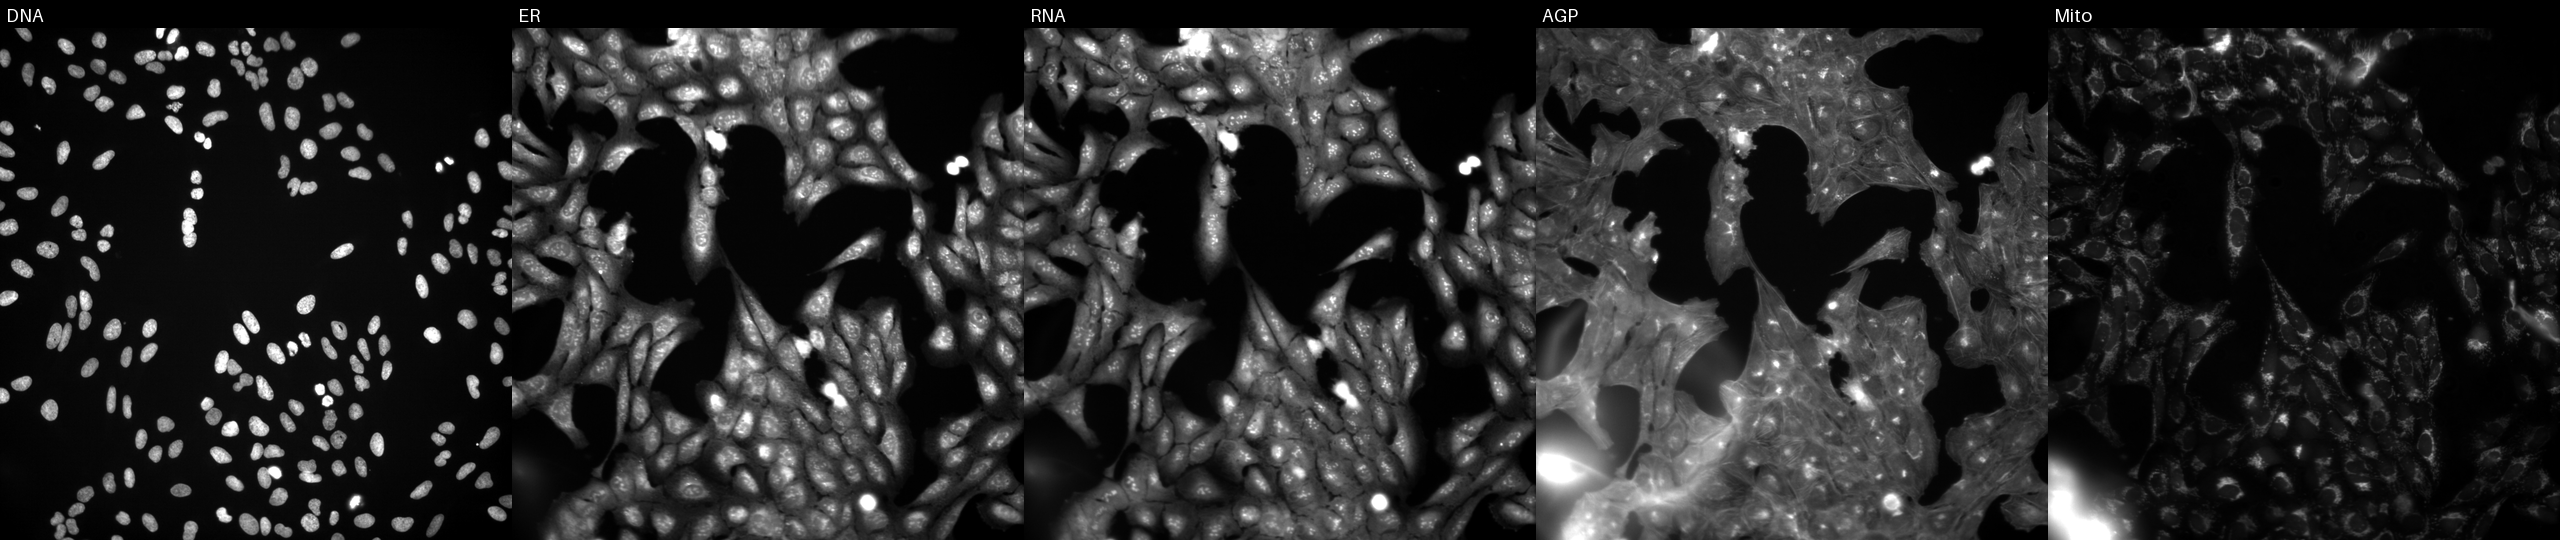
Five-channel Cell Painting image of U2OS cells treated with DMSO vehicle only (negative control) (JUMP id JCP2022_033924). Panels show, left to right, DNA, ER, RNA, AGP, and Mito. Source 3, plate JCPQC051, well A05.